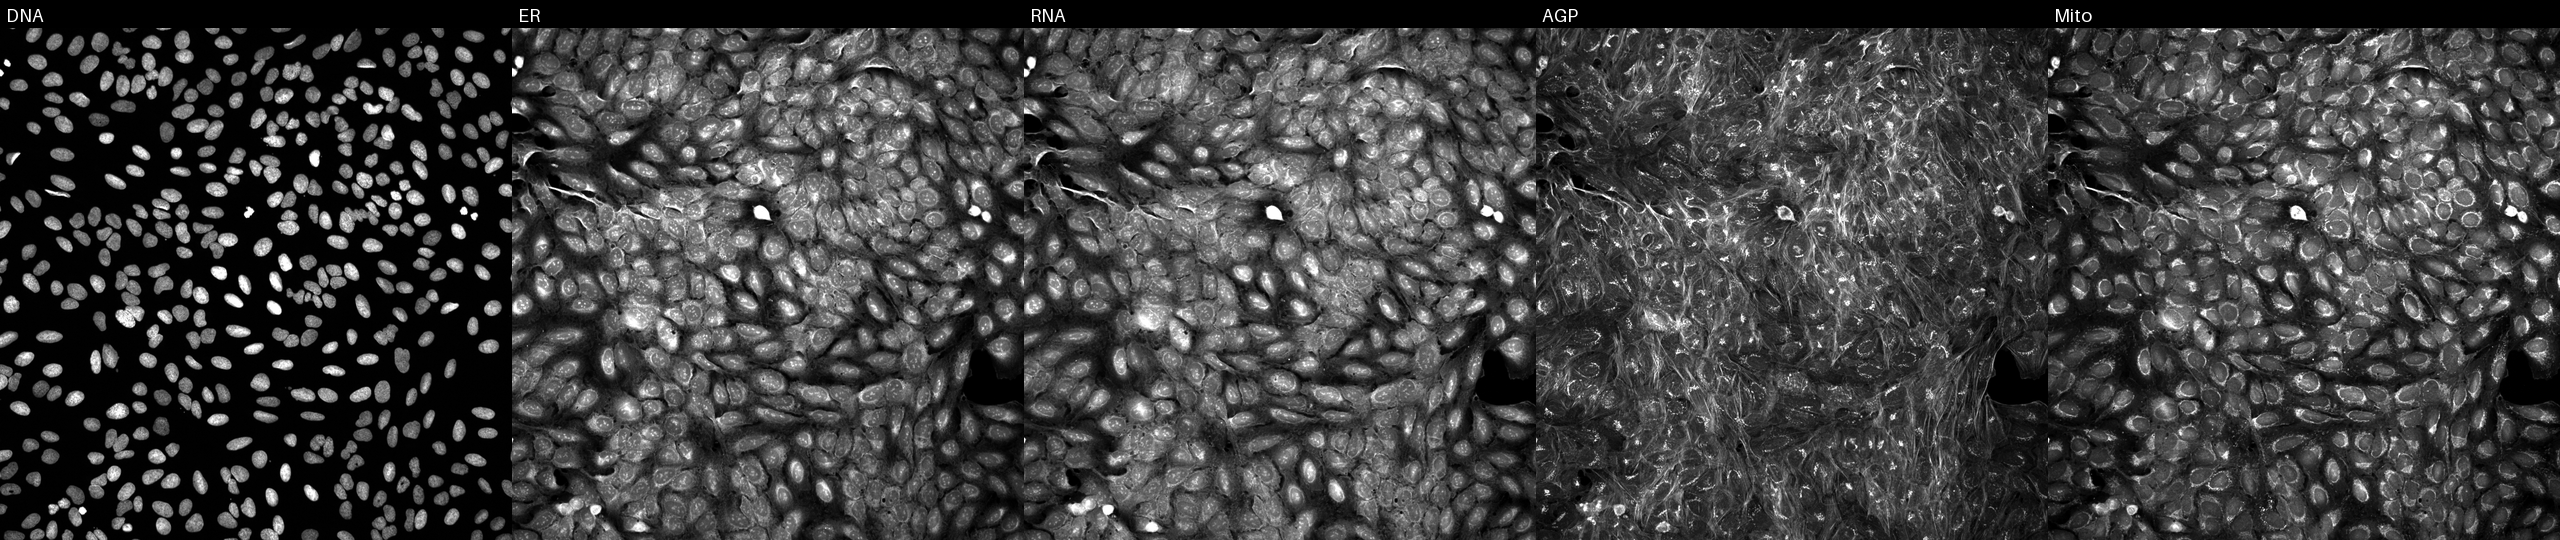
High-content fluorescence microscopy (Cell Painting). Cell line: U2OS. Perturbation: treated with dexamethasone (positive-control compound). From left to right: DNA (nuclei); ER (endoplasmic reticulum); RNA (nucleoli and cytoplasmic RNA); AGP (actin cytoskeleton, Golgi, and plasma membrane); Mito (mitochondria).